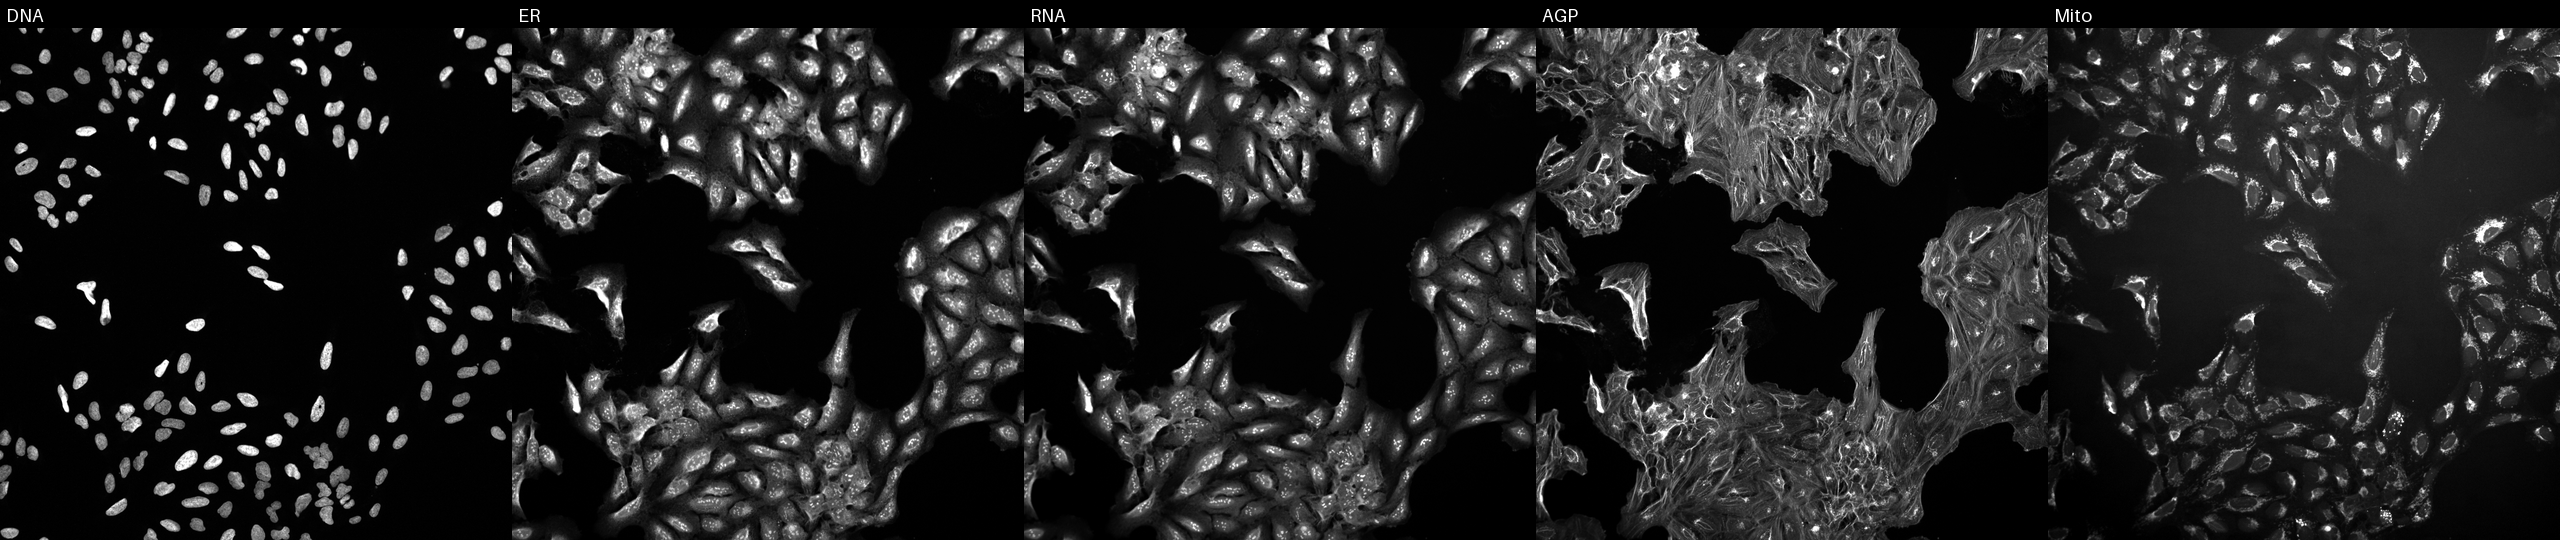
U2OS cells, Cell Painting assay, exposed to a small-molecule compound (InChIKey BGVLELSCIHASRV-UHFFFAOYSA-N) (JUMP id JCP2022_006270). The five panels, left to right, show Hoechst 33342, concanavalin A, SYTO 14, phalloidin and WGA, MitoTracker. Each panel is percentile-stretched 16-bit fluorescence. Source 10, plate Dest210726-160150, well F12.